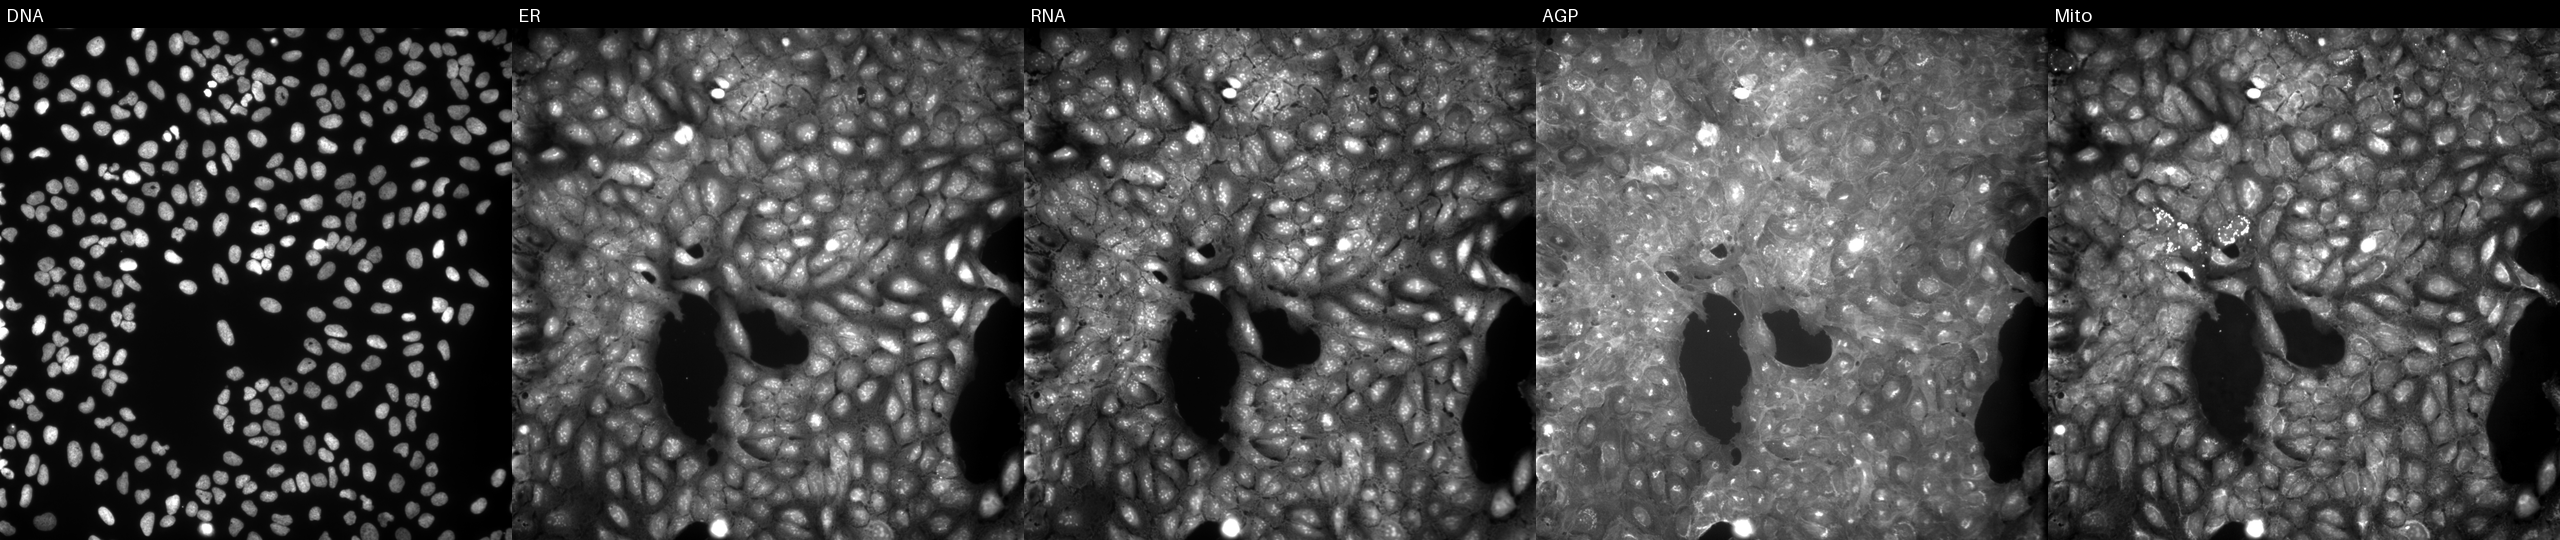
This image strip shows the five Cell Painting channels for a single field of U2OS cells treated with a small-molecule compound (InChIKey SFNVMKKUISRNFE-UHFFFAOYSA-N) (JUMP id JCP2022_082879). Panels show, left to right, Hoechst 33342, concanavalin A, SYTO 14, phalloidin and WGA, MitoTracker.